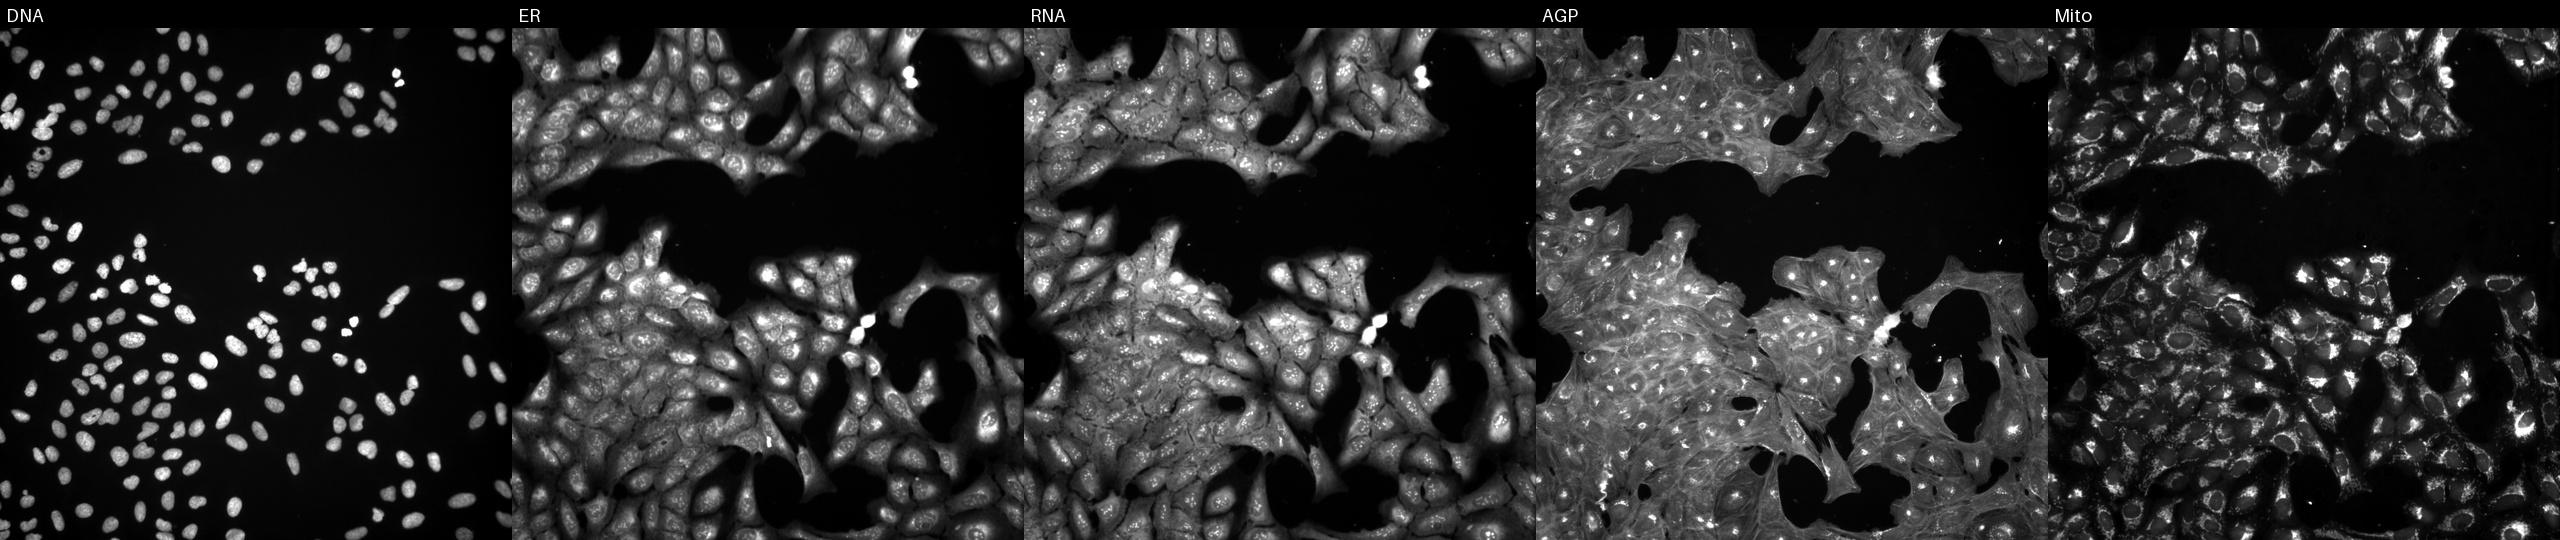
Panels show, left to right, DNA, ER, RNA, AGP, and Mito. U2OS osteosarcoma cells in an empty control well (no perturbation) (JUMP id JCP2022_999999). Cell Painting assay, JUMP-CP dataset.